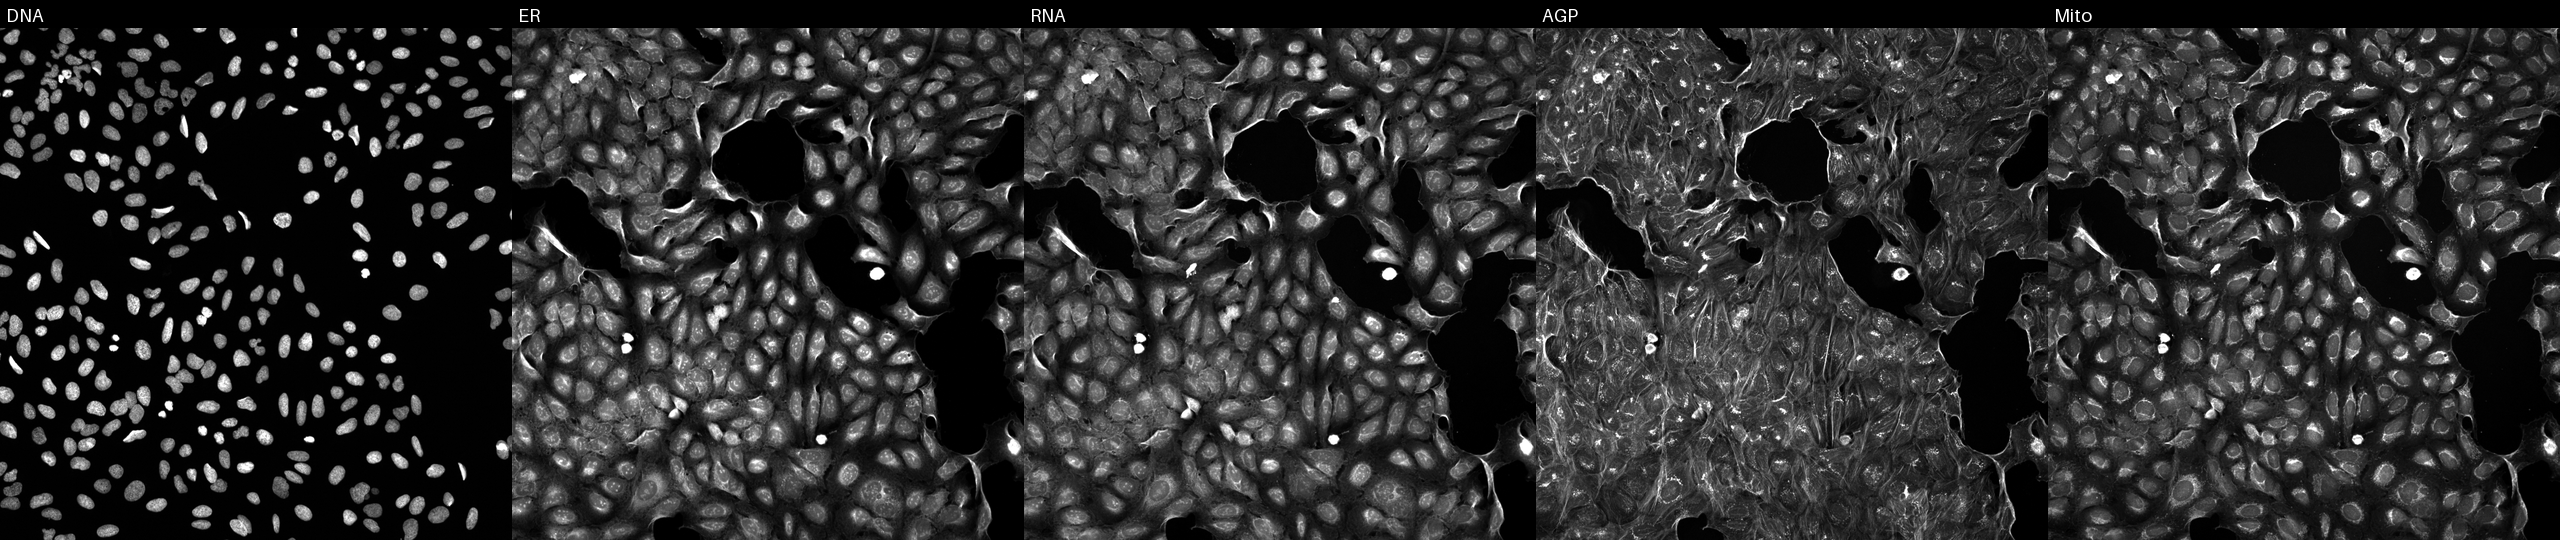
U2OS cells, Cell Painting assay, exposed to a small-molecule compound (InChIKey GKCPONYKGSOAEX-UHFFFAOYSA-N) (JUMP id JCP2022_026007). Channels (left→right): Hoechst 33342, concanavalin A, SYTO 14, phalloidin and WGA, MitoTracker. Each panel is percentile-stretched 16-bit fluorescence. Source 5, plate APTJUM106, well N07.